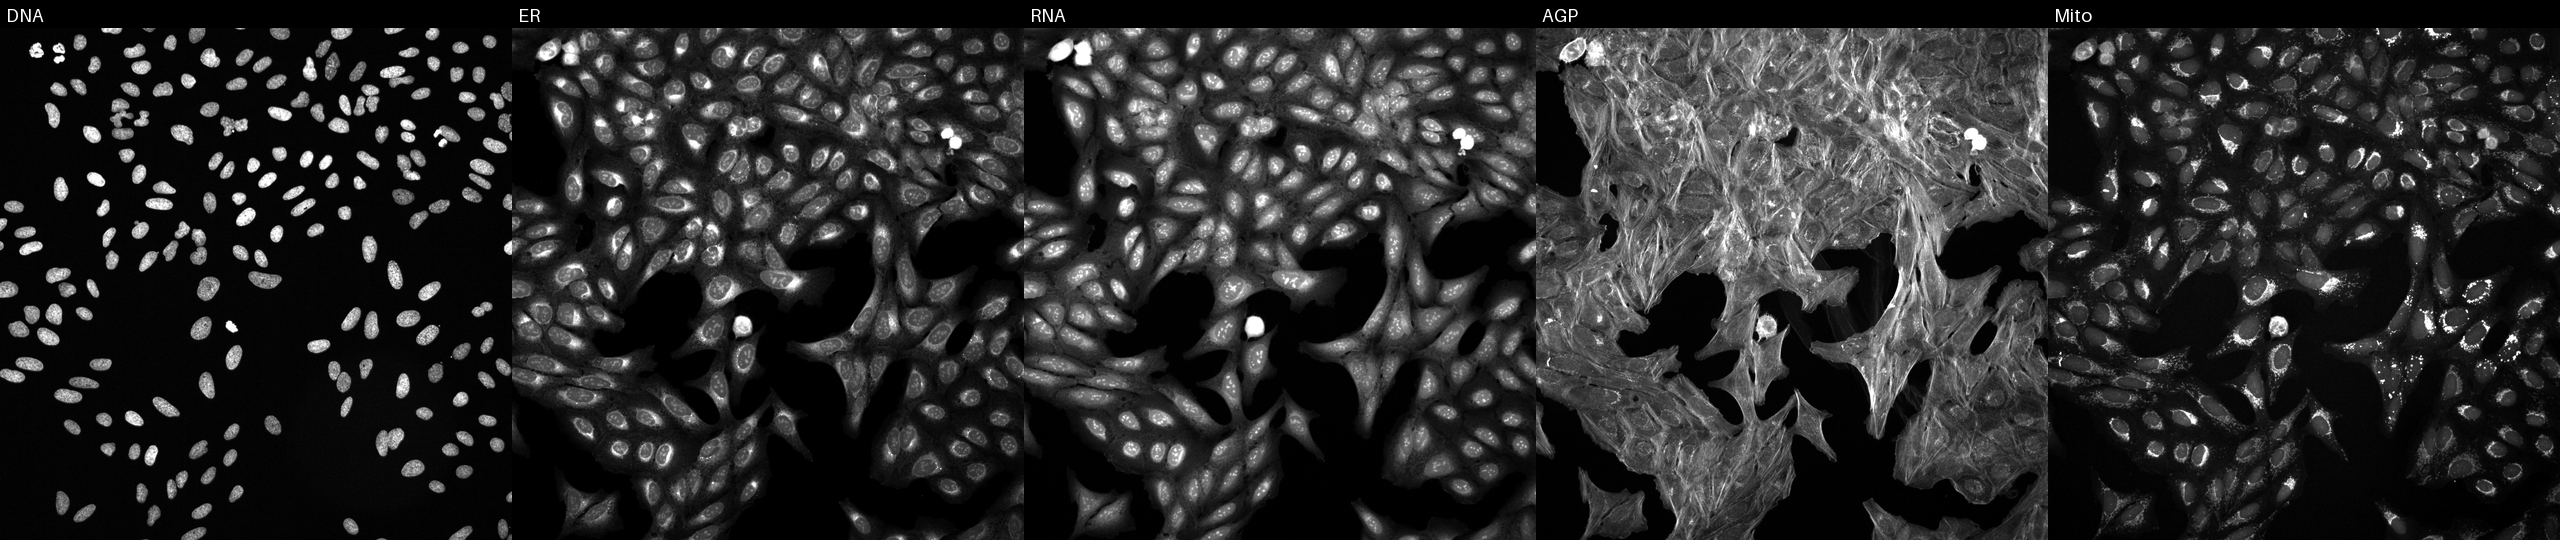
This image strip shows the five Cell Painting channels for a single field of U2OS cells perturbed with a small-molecule compound (JUMP id JCP2022_056730). From left to right: DNA, ER, RNA, AGP, and Mito.